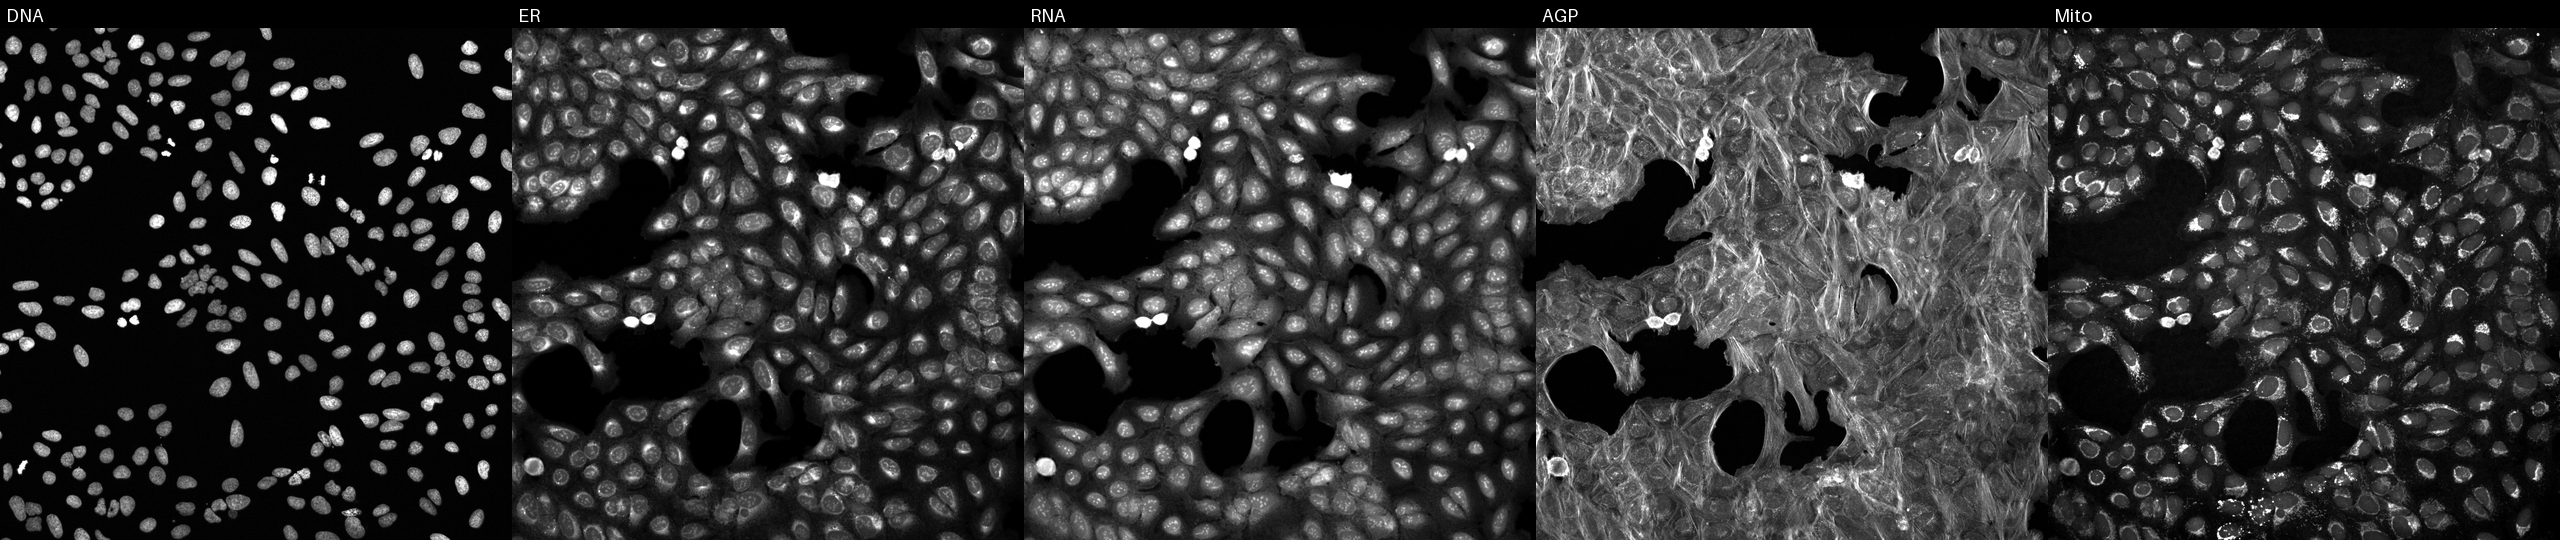
Panels show, left to right, DNA (nuclei); ER (endoplasmic reticulum); RNA (nucleoli and cytoplasmic RNA); AGP (actin cytoskeleton, Golgi, and plasma membrane); Mito (mitochondria). U2OS osteosarcoma cells exposed to a small-molecule compound (InChIKey YZCHXWZFEFGWNM-UHFFFAOYSA-N). Cell Painting assay, JUMP-CP dataset. Source 6, plate 110000293083, well C22.